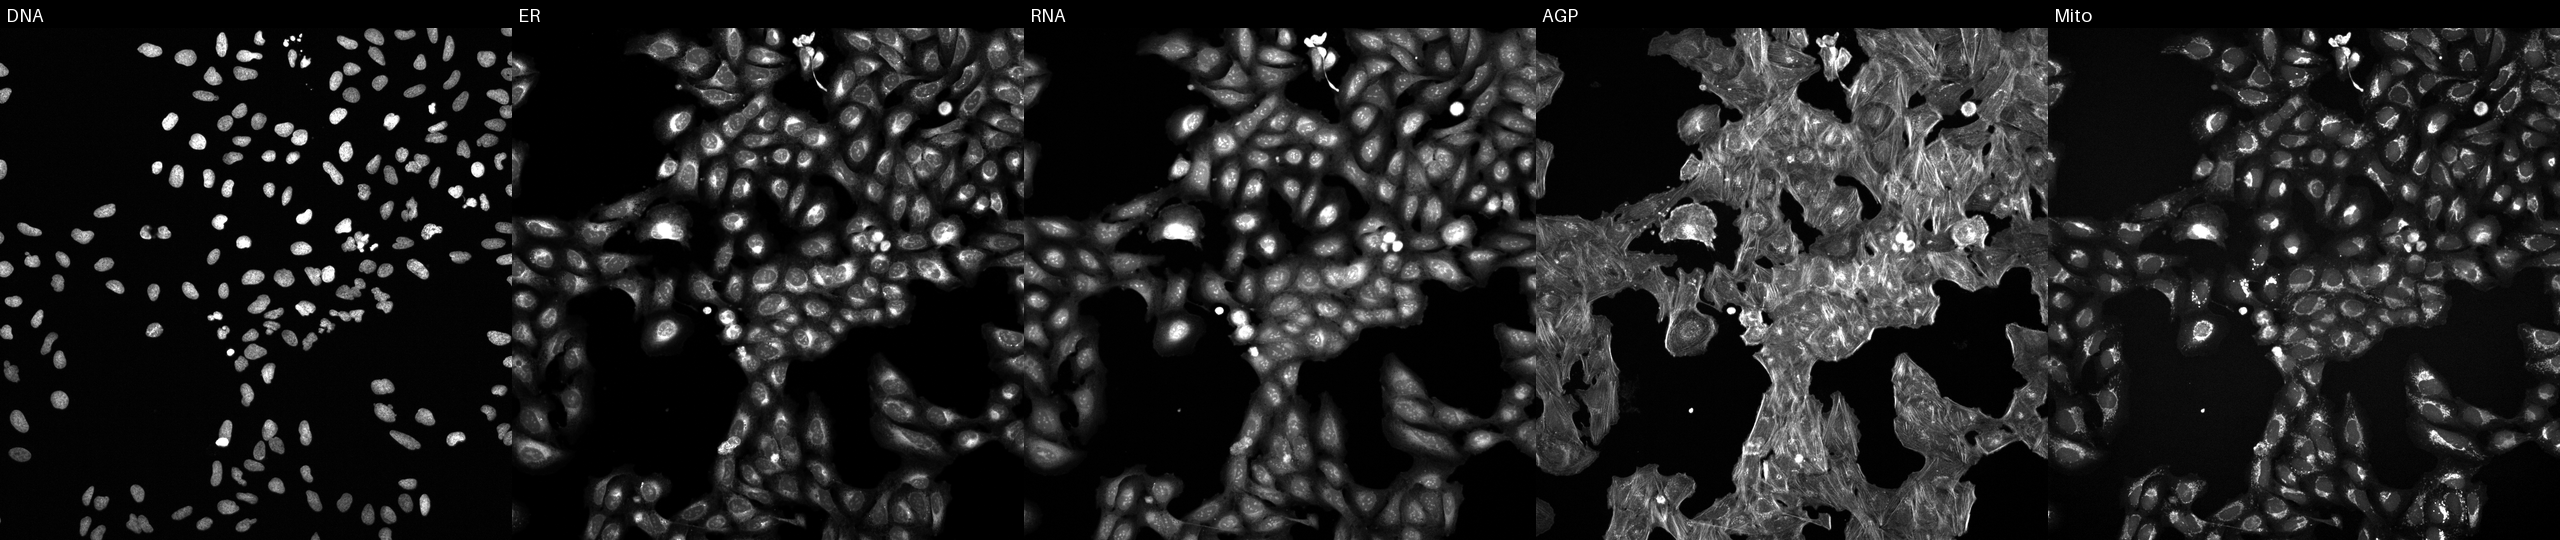
Five-channel Cell Painting image of U2OS cells treated with NVS-PAK1-1 (positive-control compound) (JUMP id JCP2022_064022). From left to right: Hoechst 33342, concanavalin A, SYTO 14, phalloidin and WGA, MitoTracker.